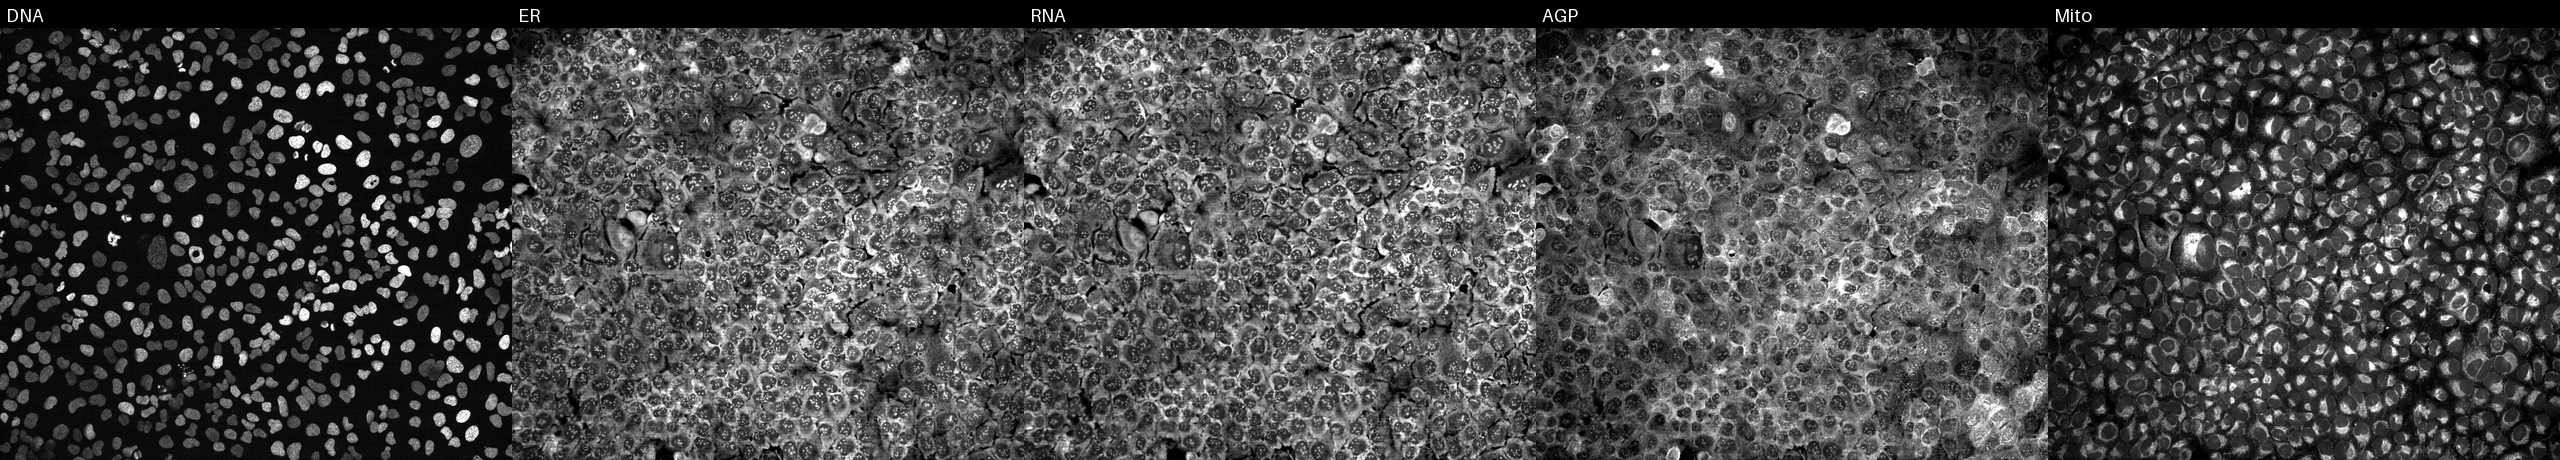
This image strip shows the five Cell Painting channels for a single field of U2OS cells with ADPRHL1 knocked out by CRISPR. Panels show, left to right, Hoechst 33342, concanavalin A, SYTO 14, phalloidin and WGA, MitoTracker.